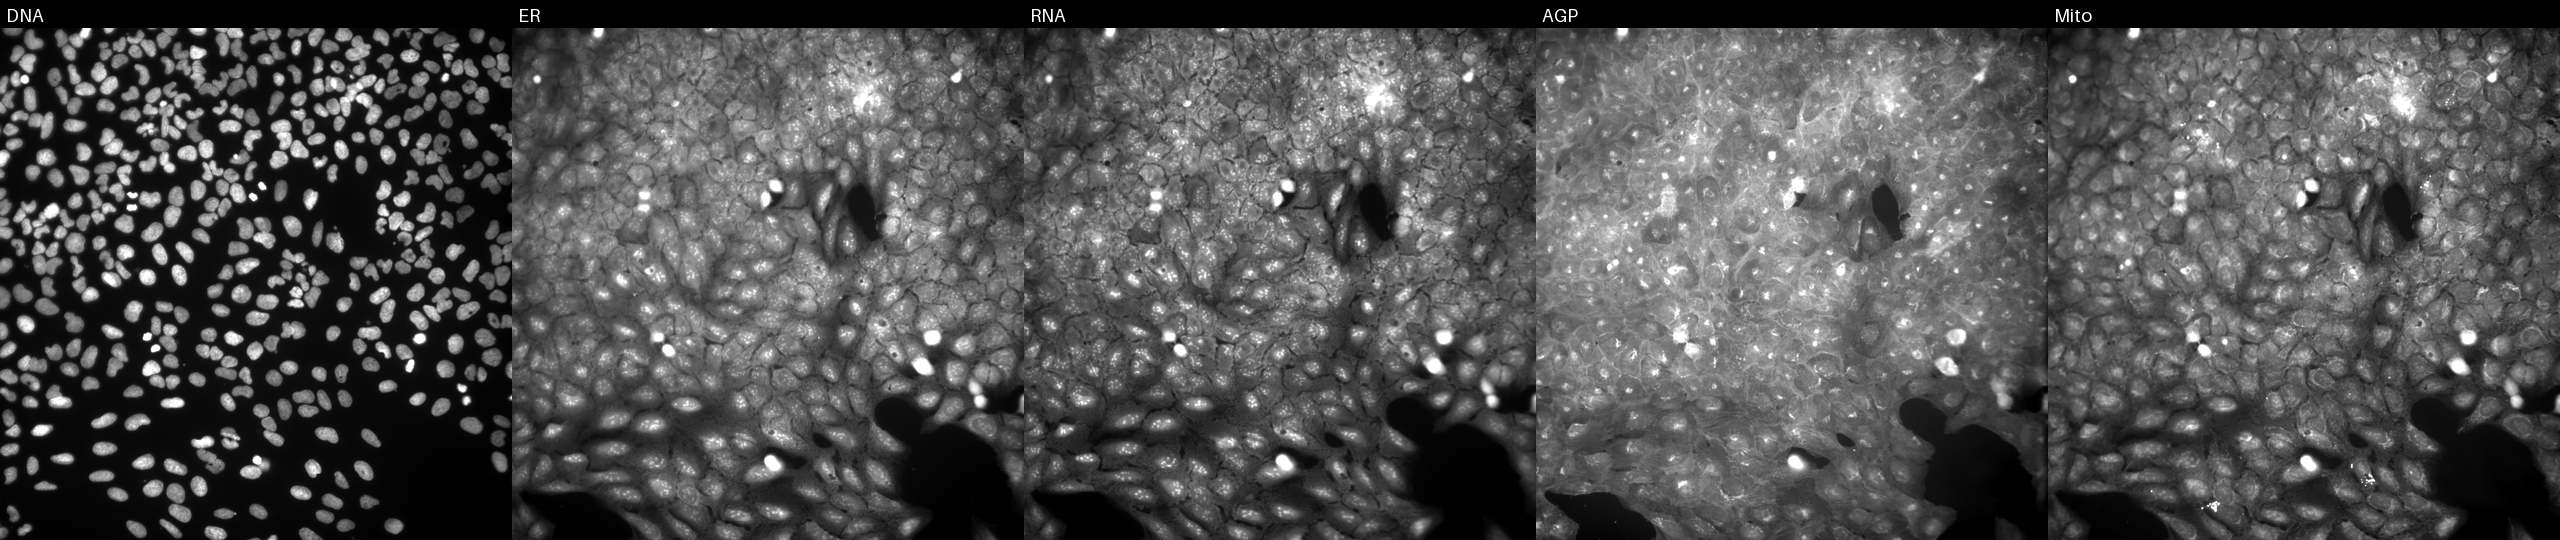
JUMP Cell Painting — COMPOUND plate. U2OS cells treated with a small-molecule compound (InChIKey HZAWSECNAURSLI-UHFFFAOYSA-N) [SMILES: Cc1ccc(C2Nc3cccc4cccc(c34)N2)cc1] (JUMP id JCP2022_033561). Channels (left→right): Hoechst 33342, concanavalin A, SYTO 14, phalloidin and WGA, MitoTracker.